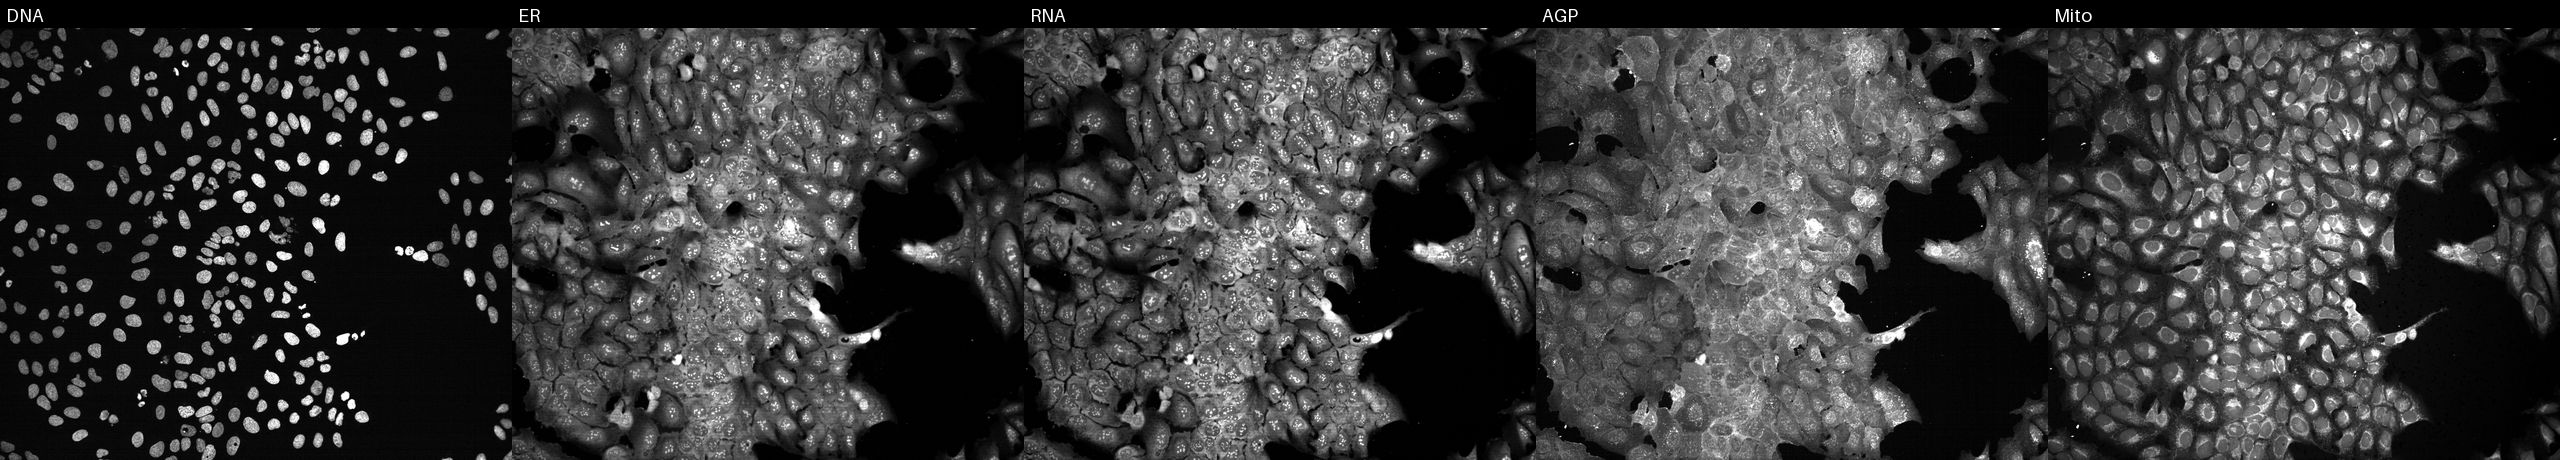
High-content fluorescence microscopy (Cell Painting). Cell line: U2OS. Perturbation: following CRISPR knockout of TNFRSF19. Panels show, left to right, DNA (nuclei); ER (endoplasmic reticulum); RNA (nucleoli and cytoplasmic RNA); AGP (actin cytoskeleton, Golgi, and plasma membrane); Mito (mitochondria).